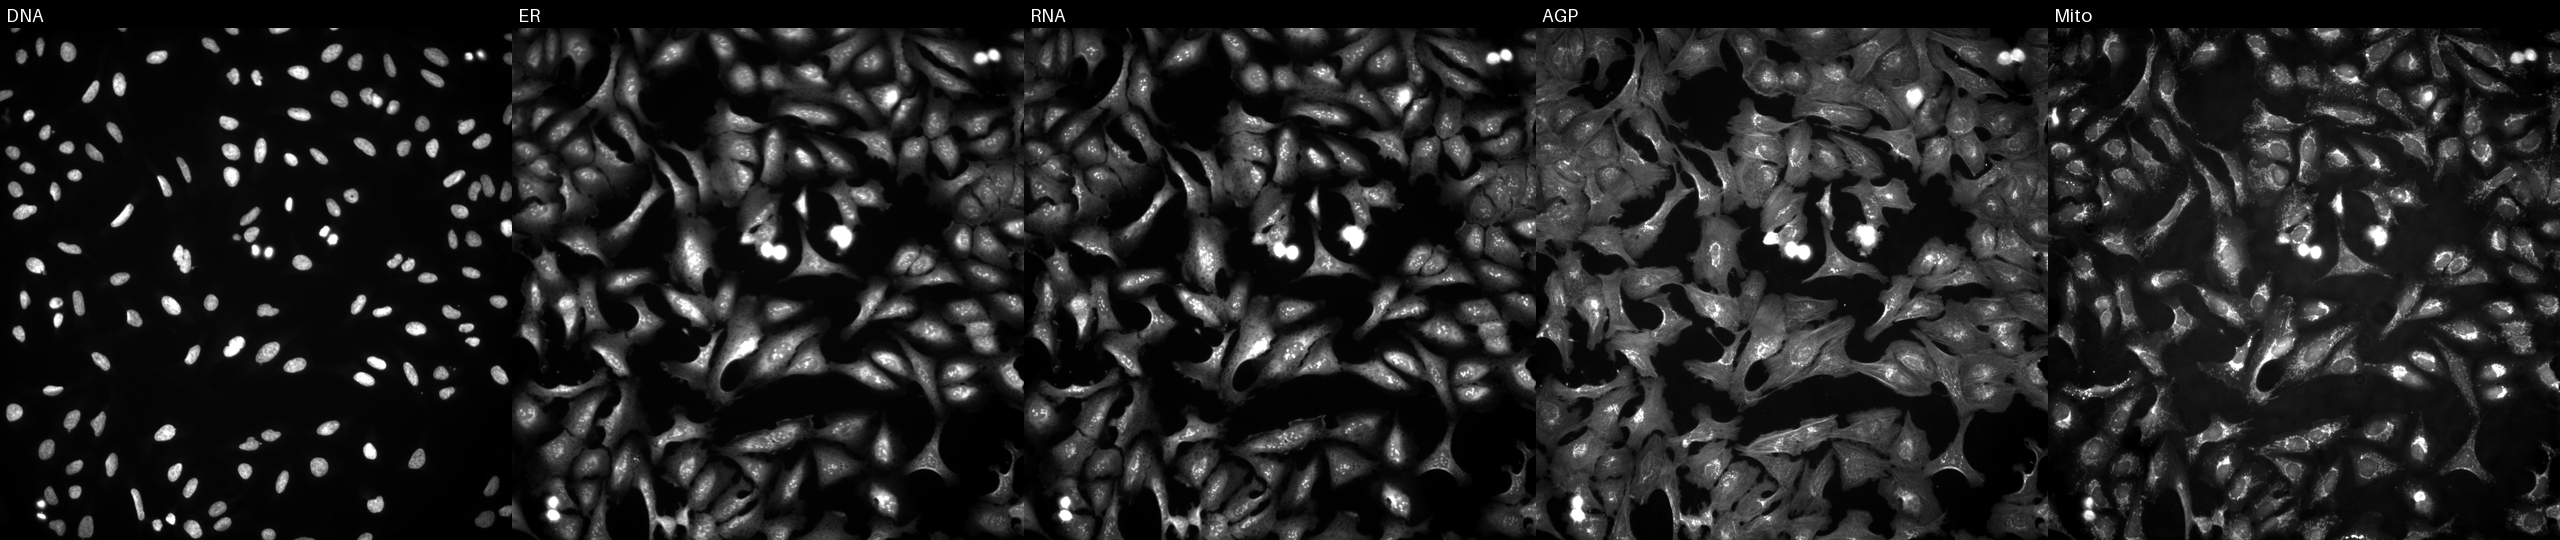
U2OS cells, Cell Painting assay, transduced with an ORF construct for TMSB4X (JUMP id JCP2022_910439). From left to right: DNA, ER, RNA, AGP, and Mito. Each panel is percentile-stretched 16-bit fluorescence. Source 4, plate BR00124784, well B07.